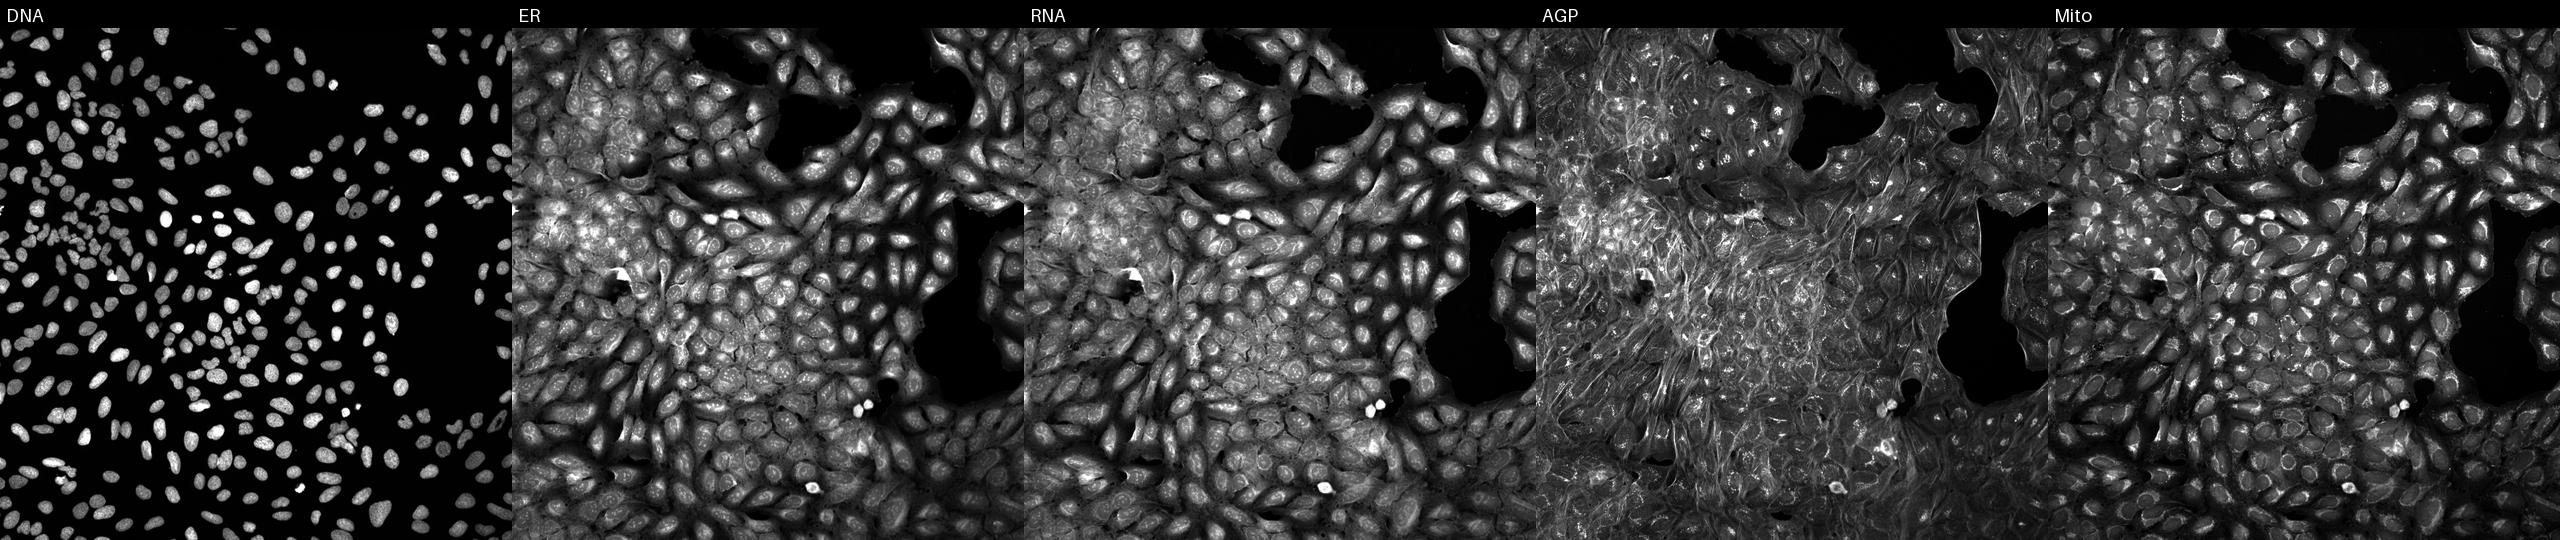
This image strip shows the five Cell Painting channels for a single field of U2OS cells treated with DMSO vehicle only (negative control). Channels (left→right): Hoechst 33342, concanavalin A, SYTO 14, phalloidin and WGA, MitoTracker.